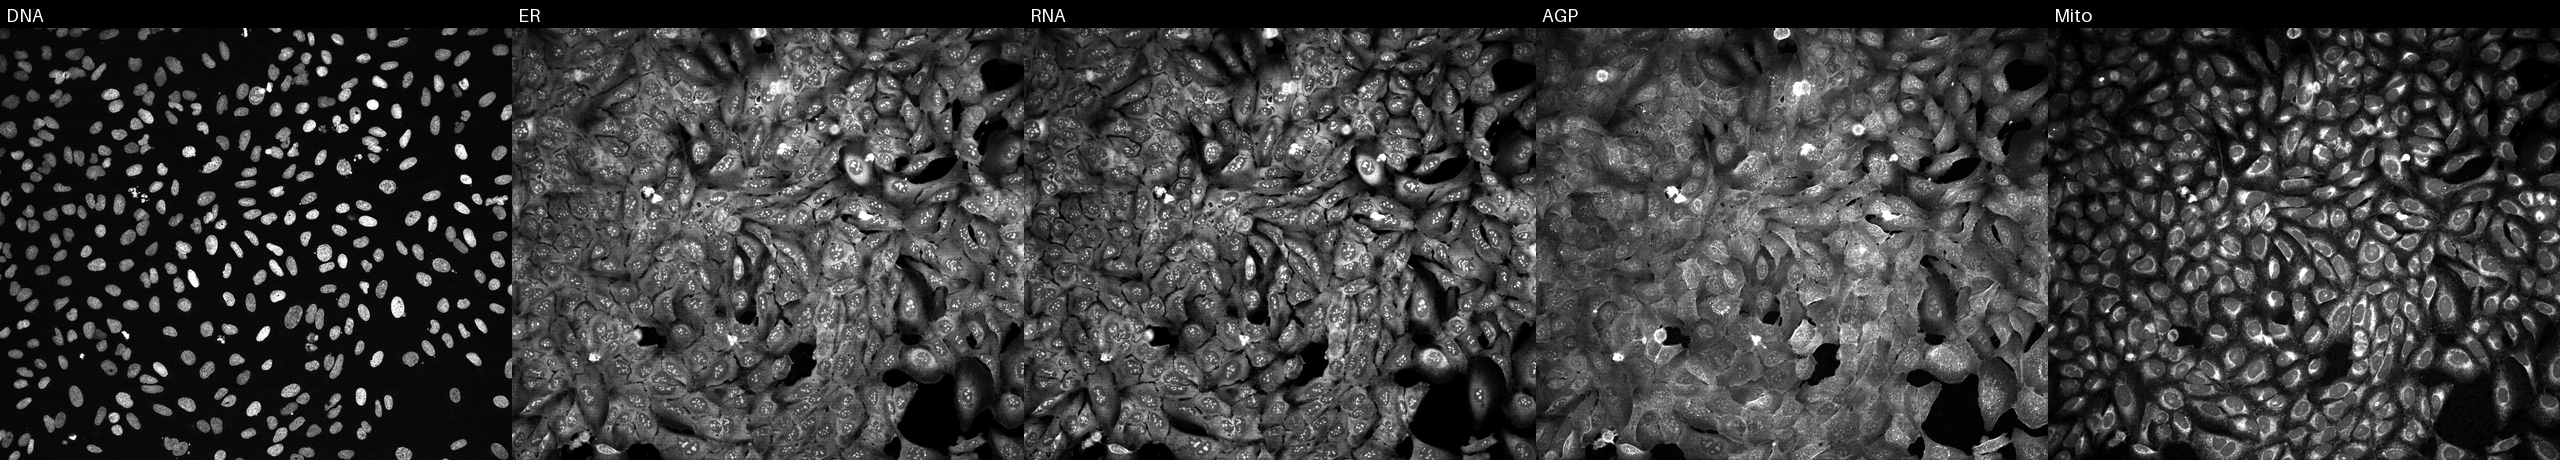
High-content fluorescence microscopy (Cell Painting). Cell line: U2OS. Perturbation: following CRISPR knockout of EXOSC4. Panels show, left to right, DNA, ER, RNA, AGP, and Mito.